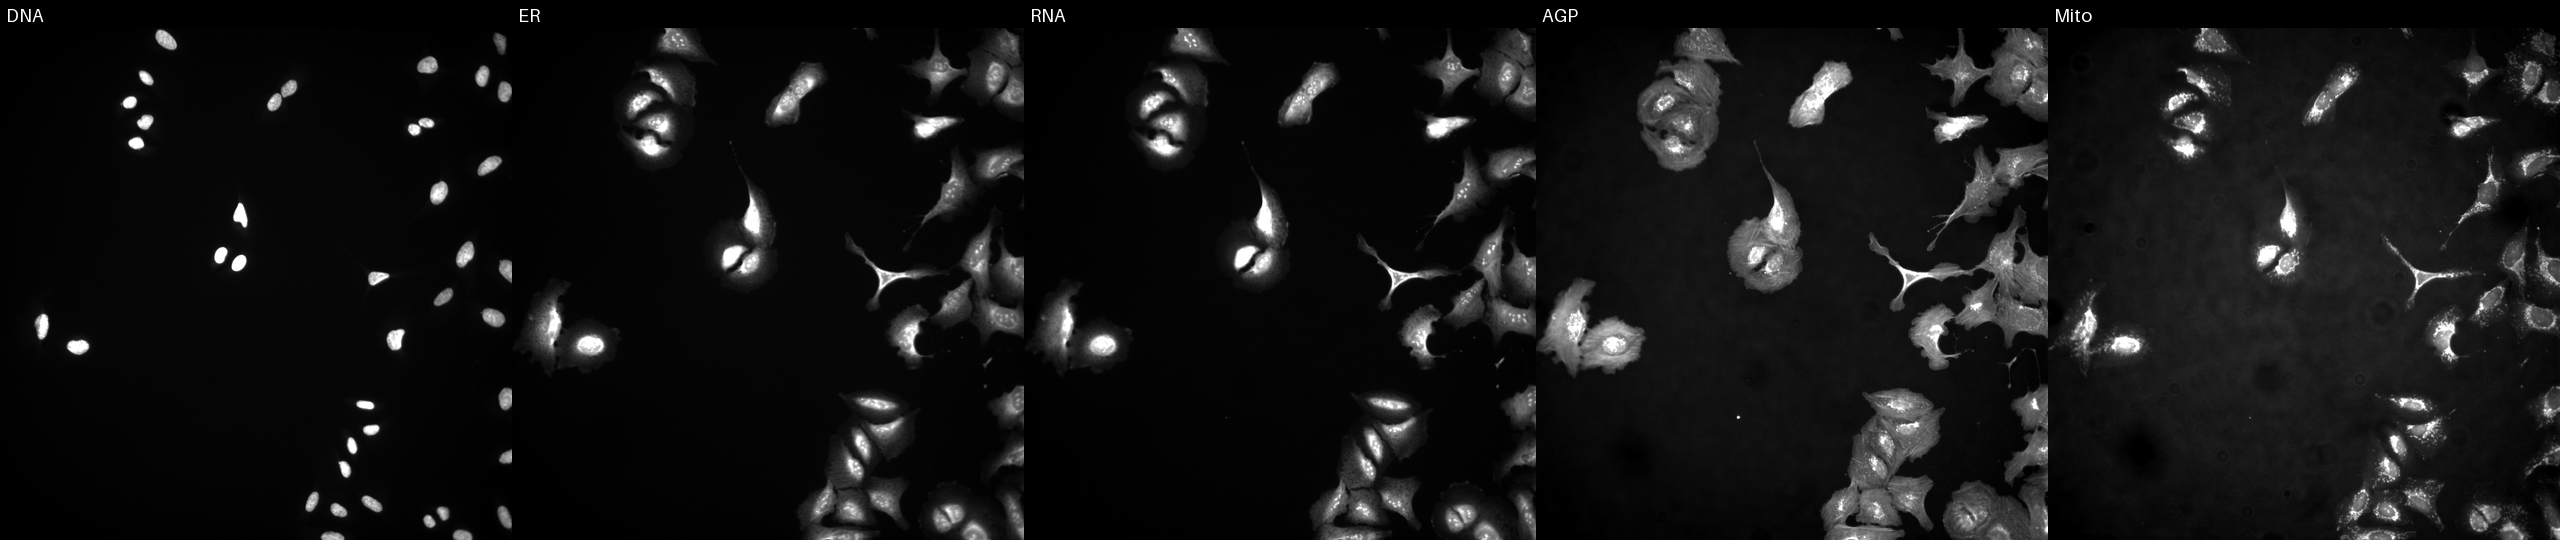
JUMP Cell Painting — ORF plate. U2OS cells with RBM19 overexpressed (ORF). Channels (left→right): DNA, ER, RNA, AGP, and Mito.